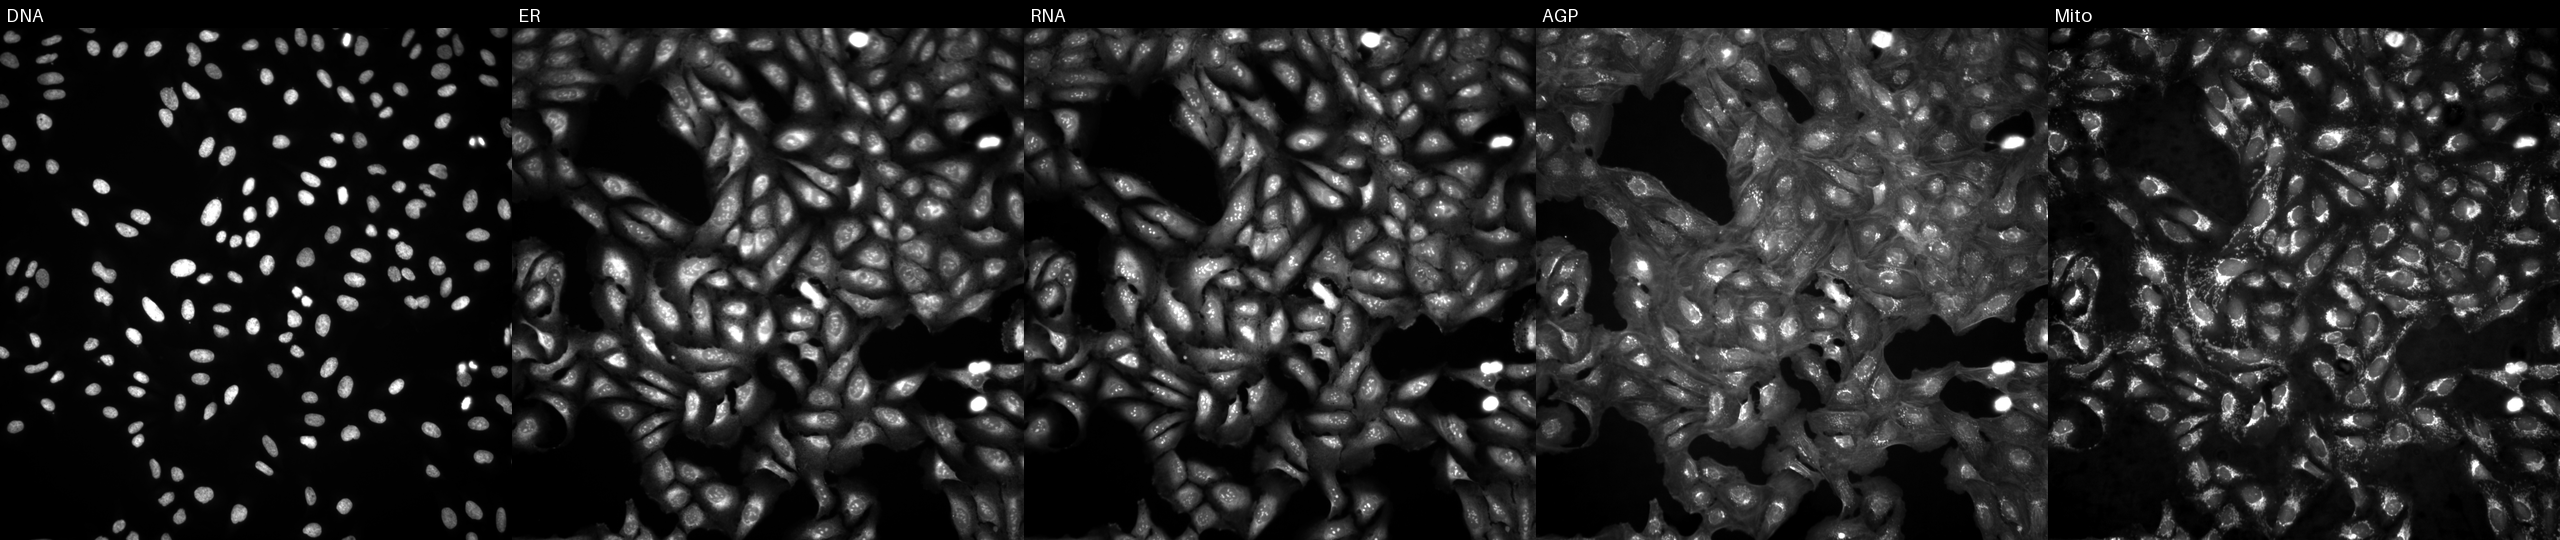
The five panels, left to right, show DNA, ER, RNA, AGP, and Mito. U2OS osteosarcoma cells in an empty control well (no perturbation). Cell Painting assay, JUMP-CP dataset.